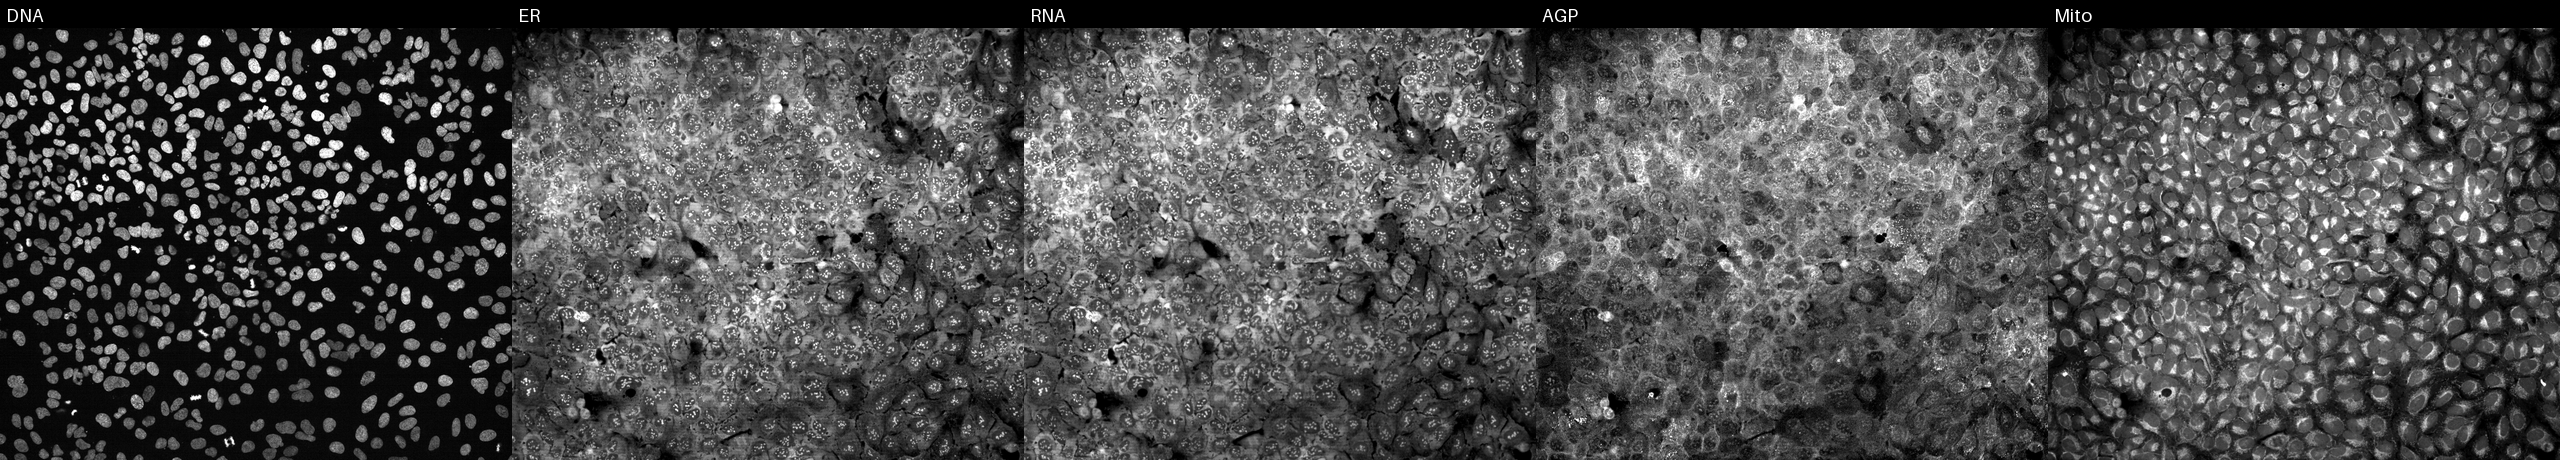
This image strip shows the five Cell Painting channels for a single field of U2OS cells following CRISPR knockout of ADPRH. Panels show, left to right, DNA (nuclei); ER (endoplasmic reticulum); RNA (nucleoli and cytoplasmic RNA); AGP (actin cytoskeleton, Golgi, and plasma membrane); Mito (mitochondria). Source 13, plate CP-CC9-R5-01, well O12.